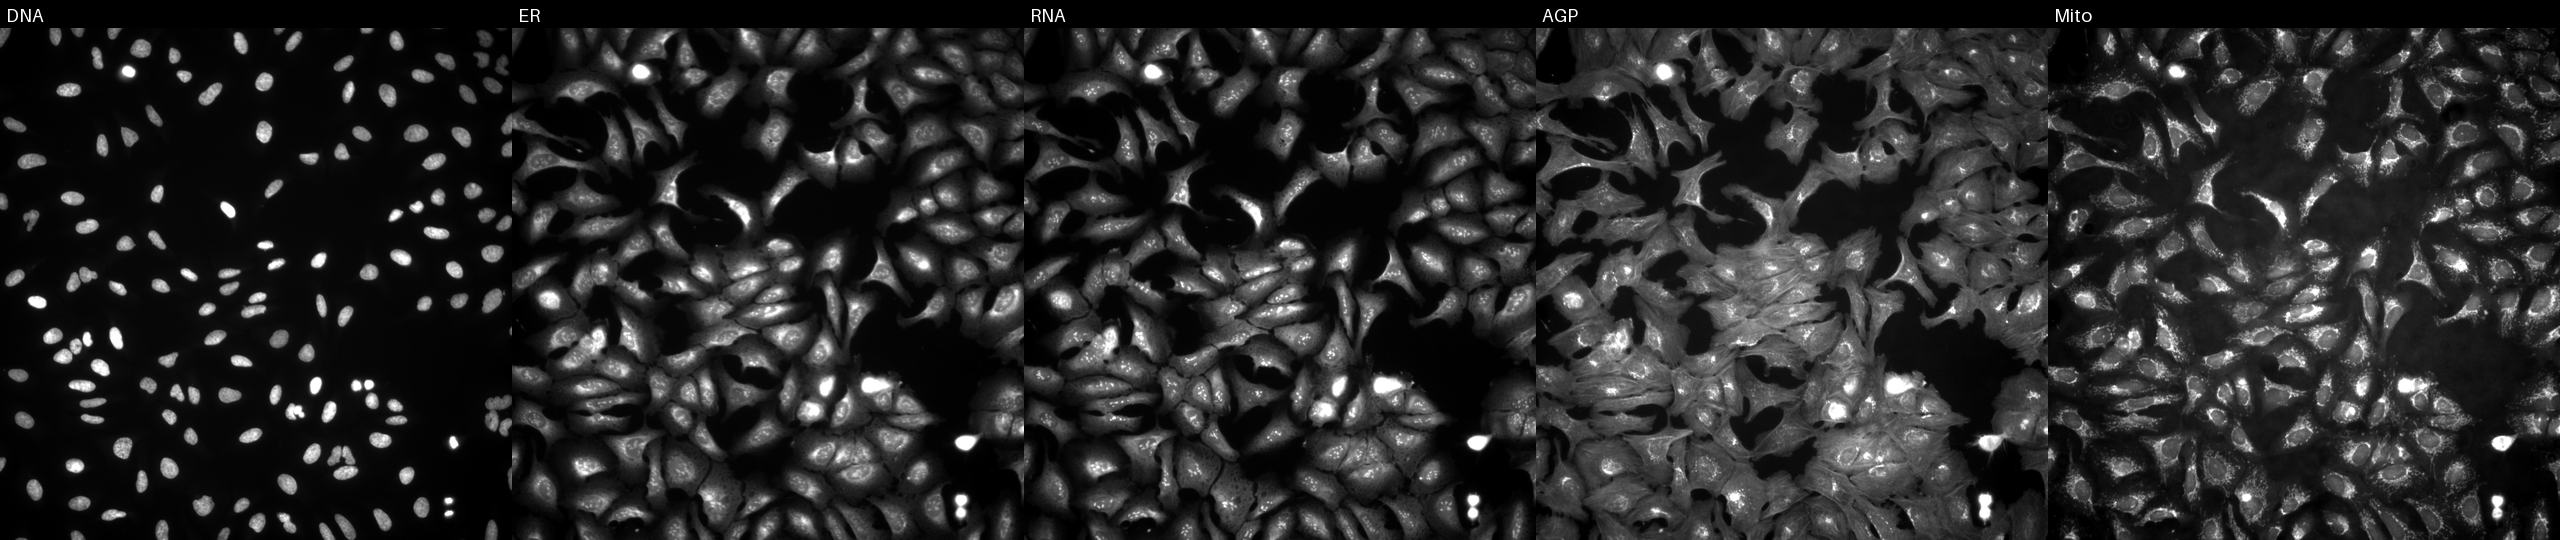
JUMP Cell Painting — ORF plate. U2OS cells overexpressing INS via ORF transduction (JUMP id JCP2022_900819). Channels (left→right): DNA (nuclei); ER (endoplasmic reticulum); RNA (nucleoli and cytoplasmic RNA); AGP (actin cytoskeleton, Golgi, and plasma membrane); Mito (mitochondria). Source 4, plate BR00123509, well D12.